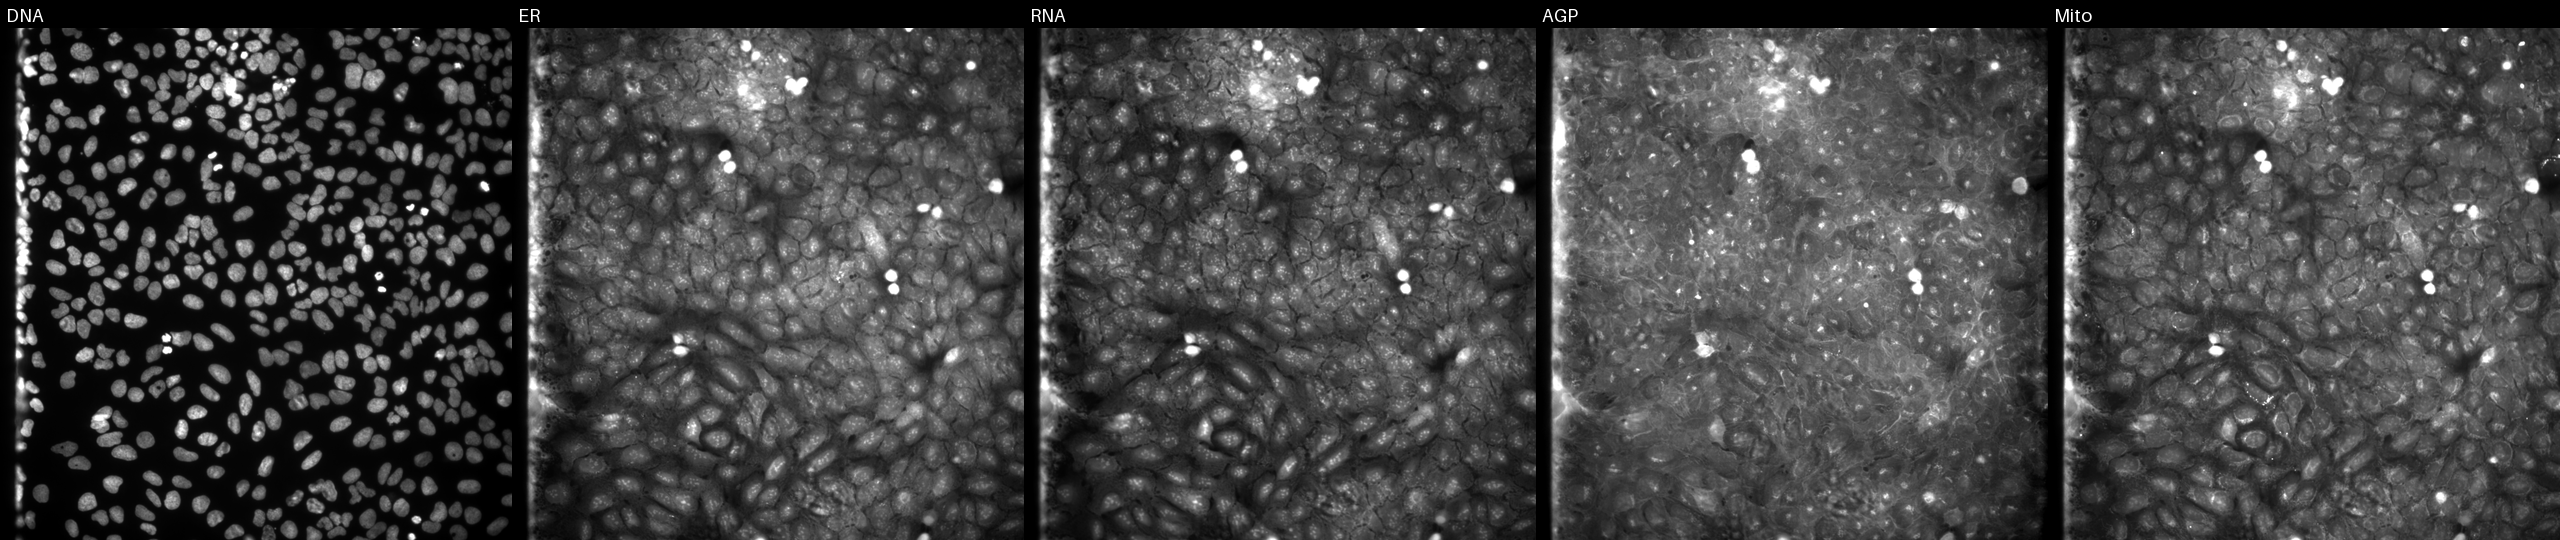
This image strip shows the five Cell Painting channels for a single field of U2OS cells exposed to a small-molecule compound (InChIKey SLRUSIRASCXTAJ-UHFFFAOYSA-N). Panels show, left to right, DNA (nuclei); ER (endoplasmic reticulum); RNA (nucleoli and cytoplasmic RNA); AGP (actin cytoskeleton, Golgi, and plasma membrane); Mito (mitochondria). Source 9, plate GR00003382, well I13.